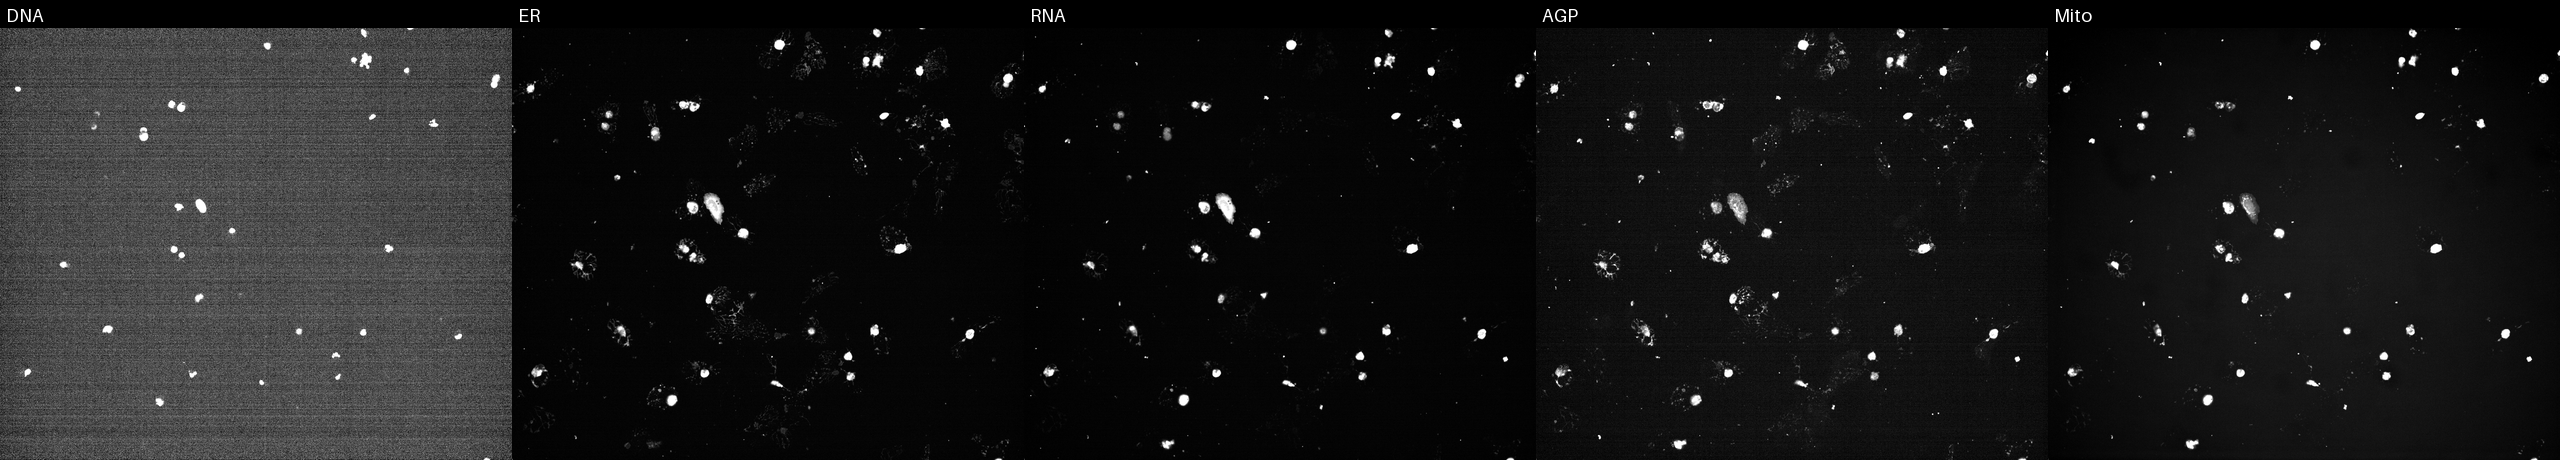
High-content fluorescence microscopy (Cell Painting). Cell line: U2OS. Perturbation: perturbed with a small-molecule compound (JUMP id JCP2022_081430). From left to right: DNA (nuclei); ER (endoplasmic reticulum); RNA (nucleoli and cytoplasmic RNA); AGP (actin cytoskeleton, Golgi, and plasma membrane); Mito (mitochondria).